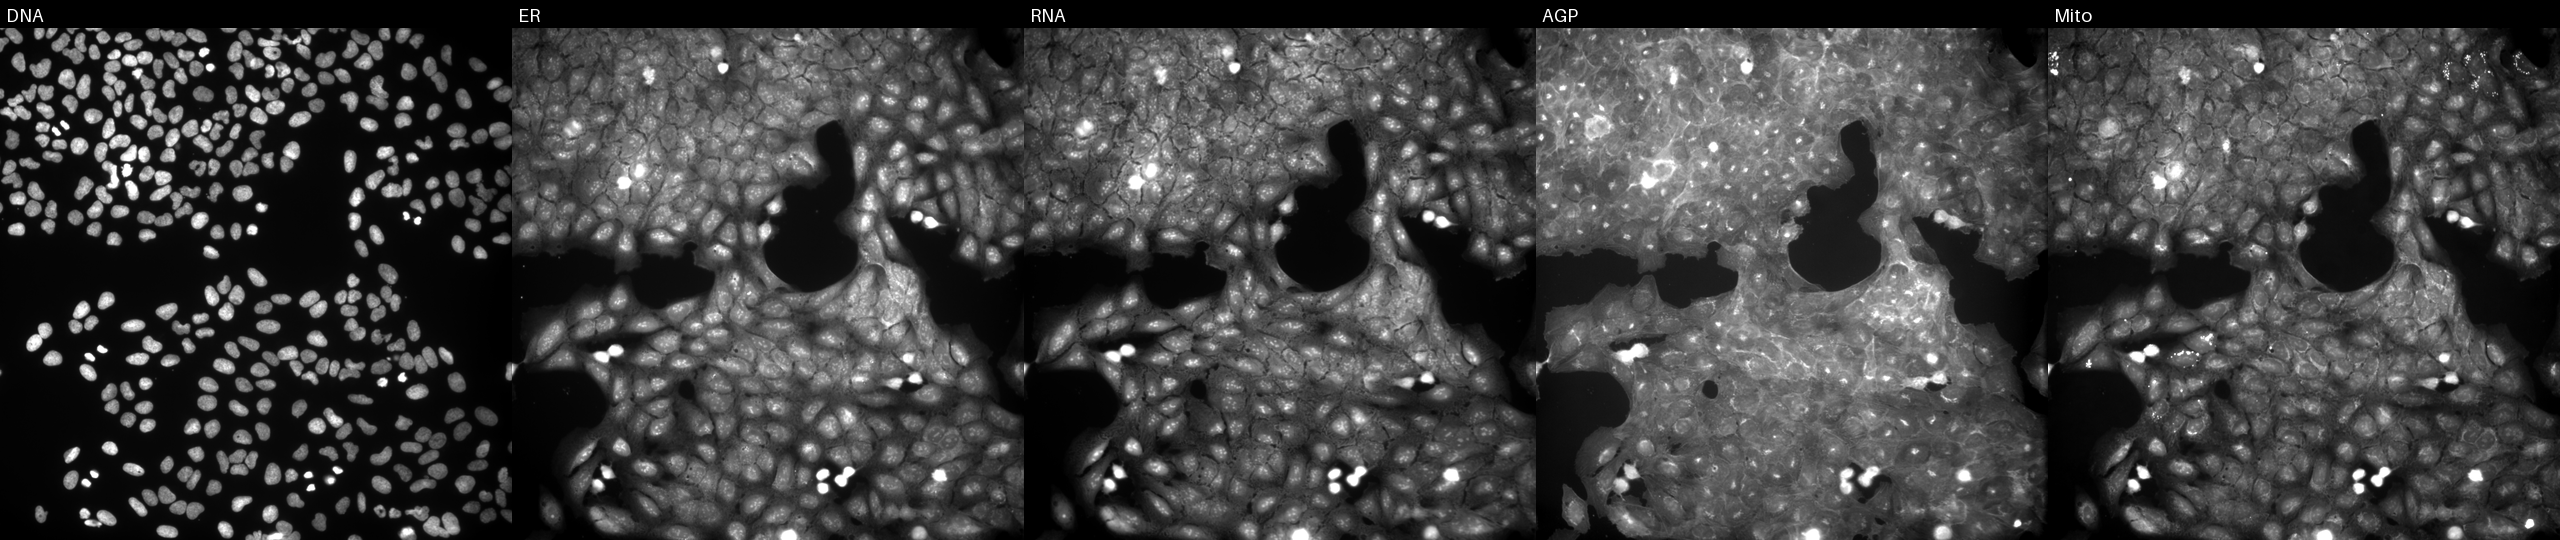
This image strip shows the five Cell Painting channels for a single field of U2OS cells treated with a small-molecule compound (InChIKey OXHUKLPNXVCKLP-UHFFFAOYSA-N) (JUMP id JCP2022_066746). Panels show, left to right, DNA, ER, RNA, AGP, and Mito.